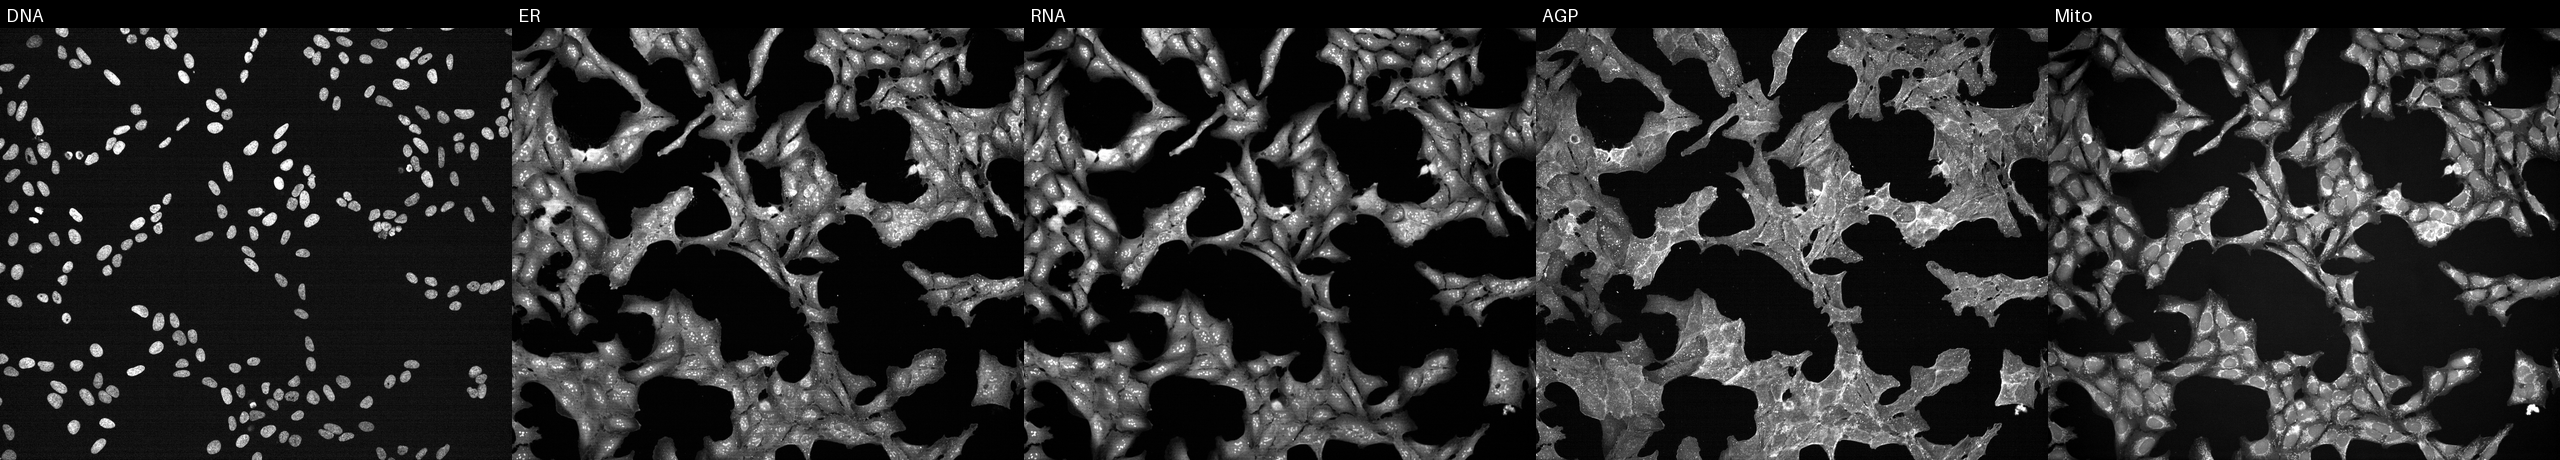
This image strip shows the five Cell Painting channels for a single field of U2OS cells treated with a small-molecule compound (InChIKey XFILPEOLDIKJHX-UHFFFAOYSA-N) (JUMP id JCP2022_103291). Channels (left→right): DNA (nuclei); ER (endoplasmic reticulum); RNA (nucleoli and cytoplasmic RNA); AGP (actin cytoskeleton, Golgi, and plasma membrane); Mito (mitochondria).